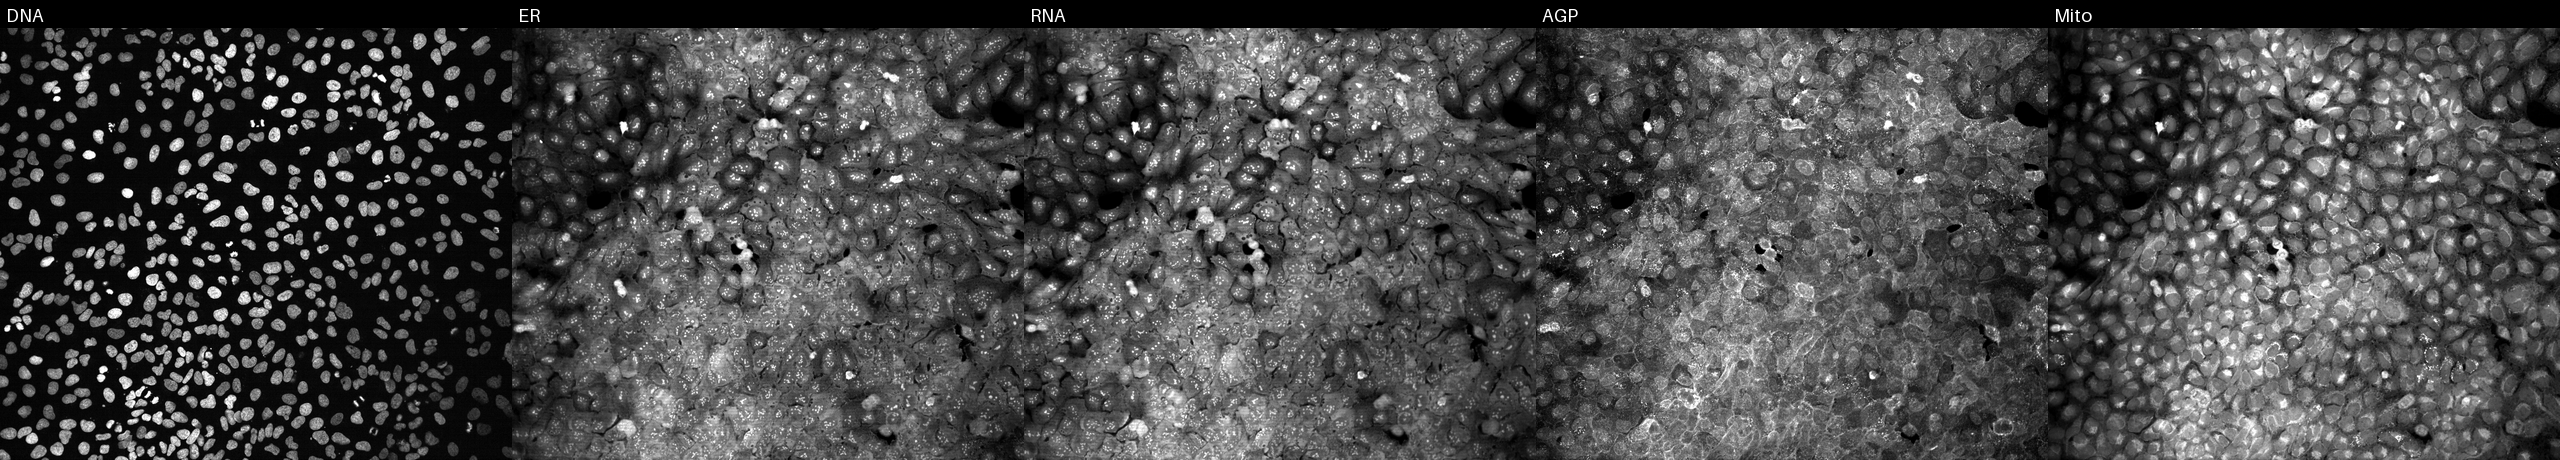
U2OS cells, Cell Painting assay, with ALDH1A1 knocked out by CRISPR. Channels (left→right): Hoechst 33342, concanavalin A, SYTO 14, phalloidin and WGA, MitoTracker. Each panel is percentile-stretched 16-bit fluorescence.